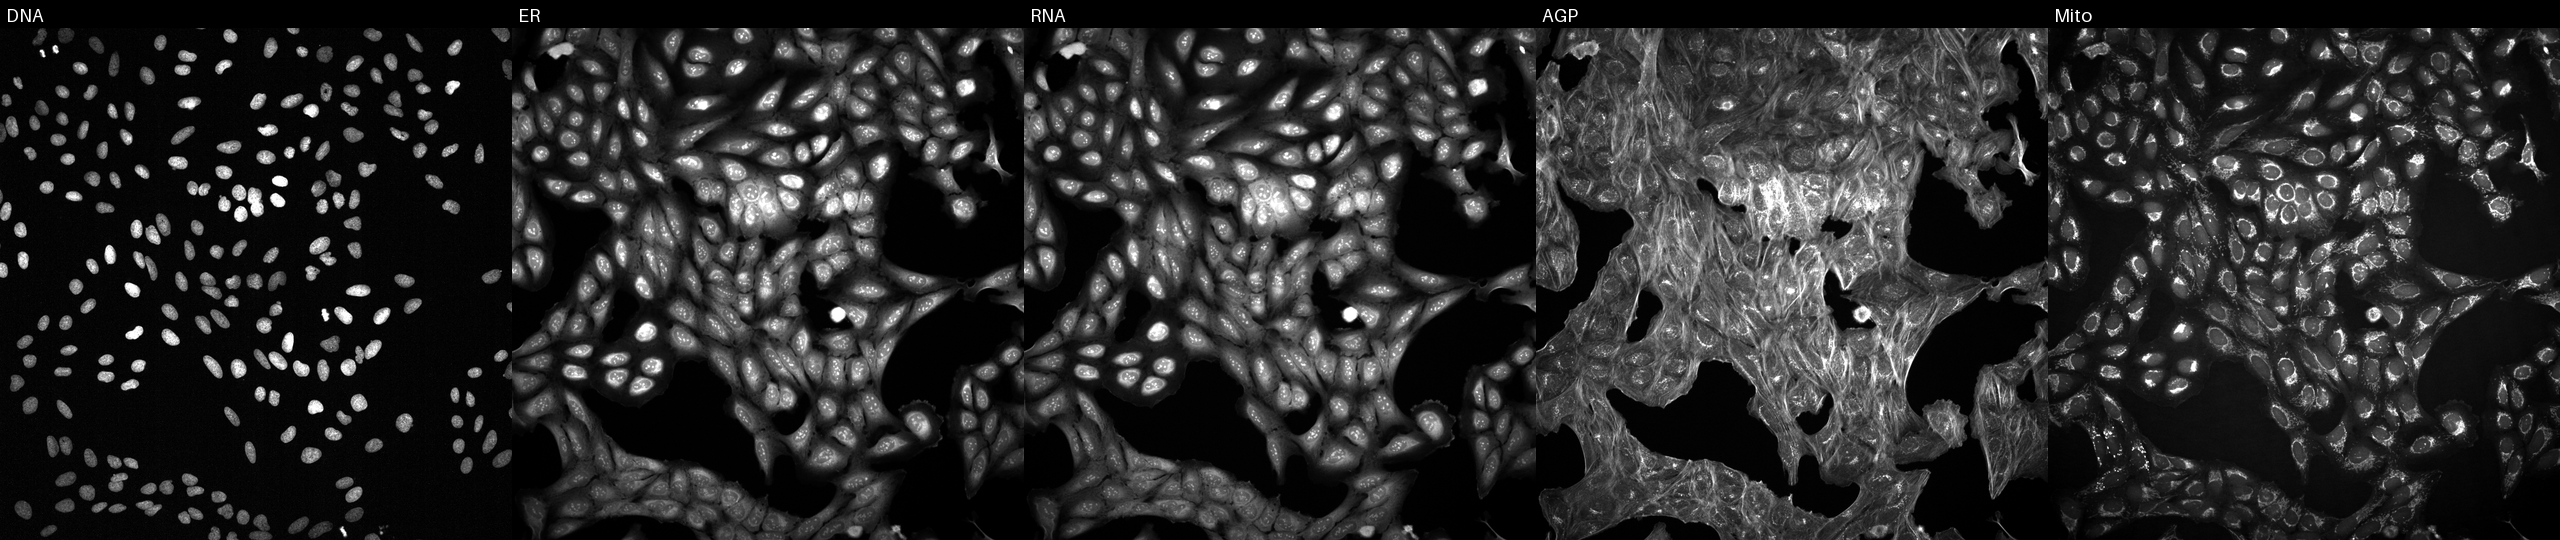
This image strip shows the five Cell Painting channels for a single field of U2OS cells perturbed with a small-molecule compound (InChIKey QHTHCOHOEYVTAC-UHFFFAOYSA-N) [SMILES: O=C(Nc1ccc2[nH]cnc2c1)c1ccccc1Cl]. Channels (left→right): Hoechst 33342, concanavalin A, SYTO 14, phalloidin and WGA, MitoTracker.